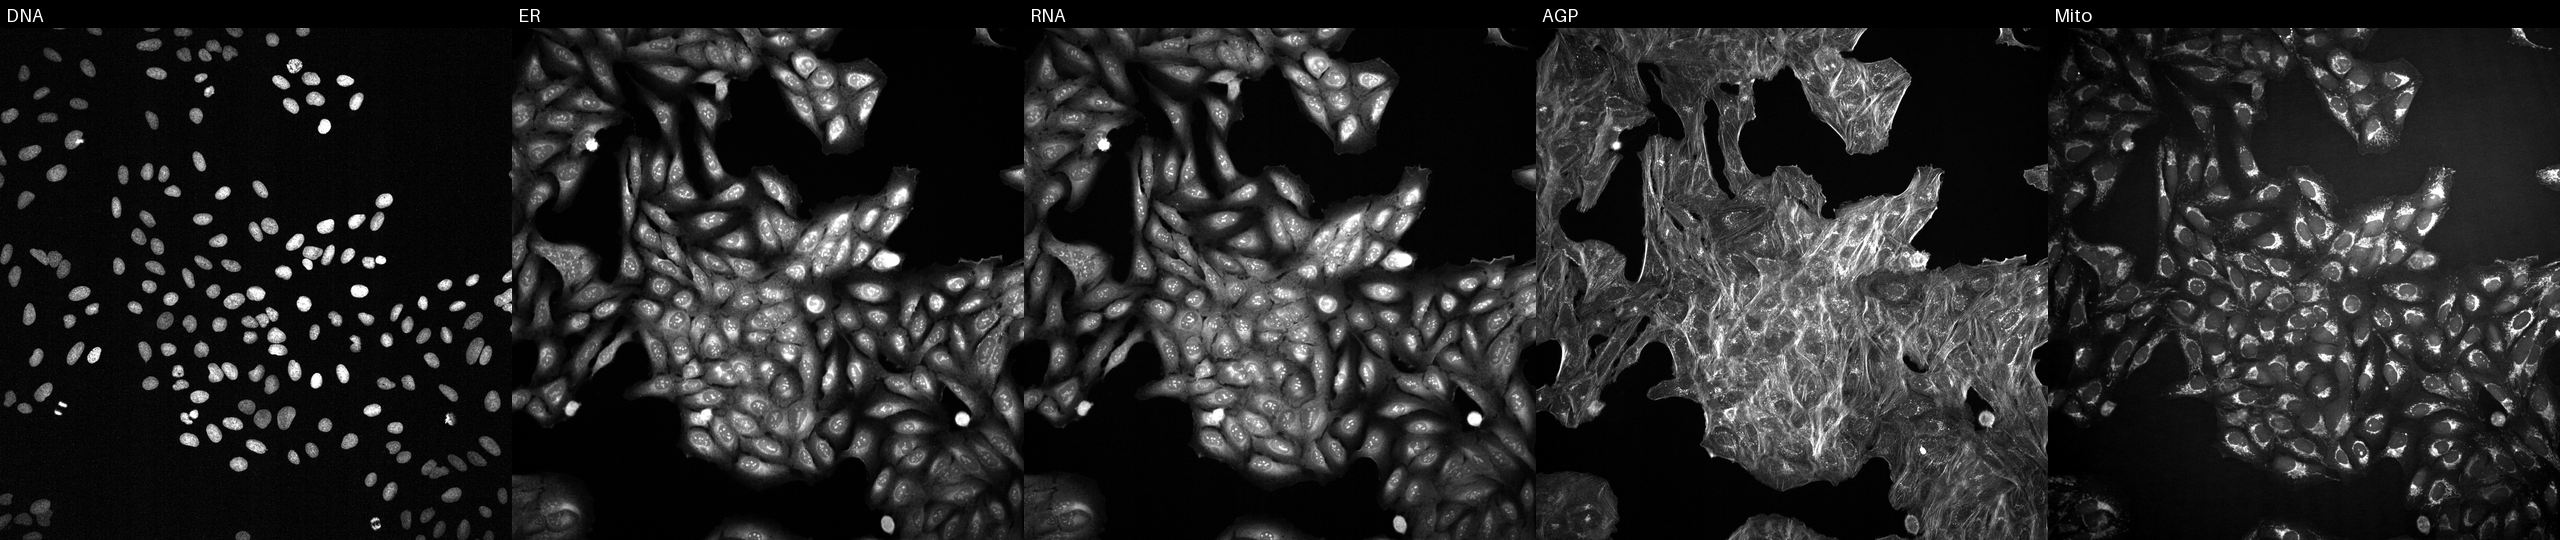
This image strip shows the five Cell Painting channels for a single field of U2OS cells exposed to the positive-control compound aloxistatin. Channels (left→right): DNA (nuclei); ER (endoplasmic reticulum); RNA (nucleoli and cytoplasmic RNA); AGP (actin cytoskeleton, Golgi, and plasma membrane); Mito (mitochondria).